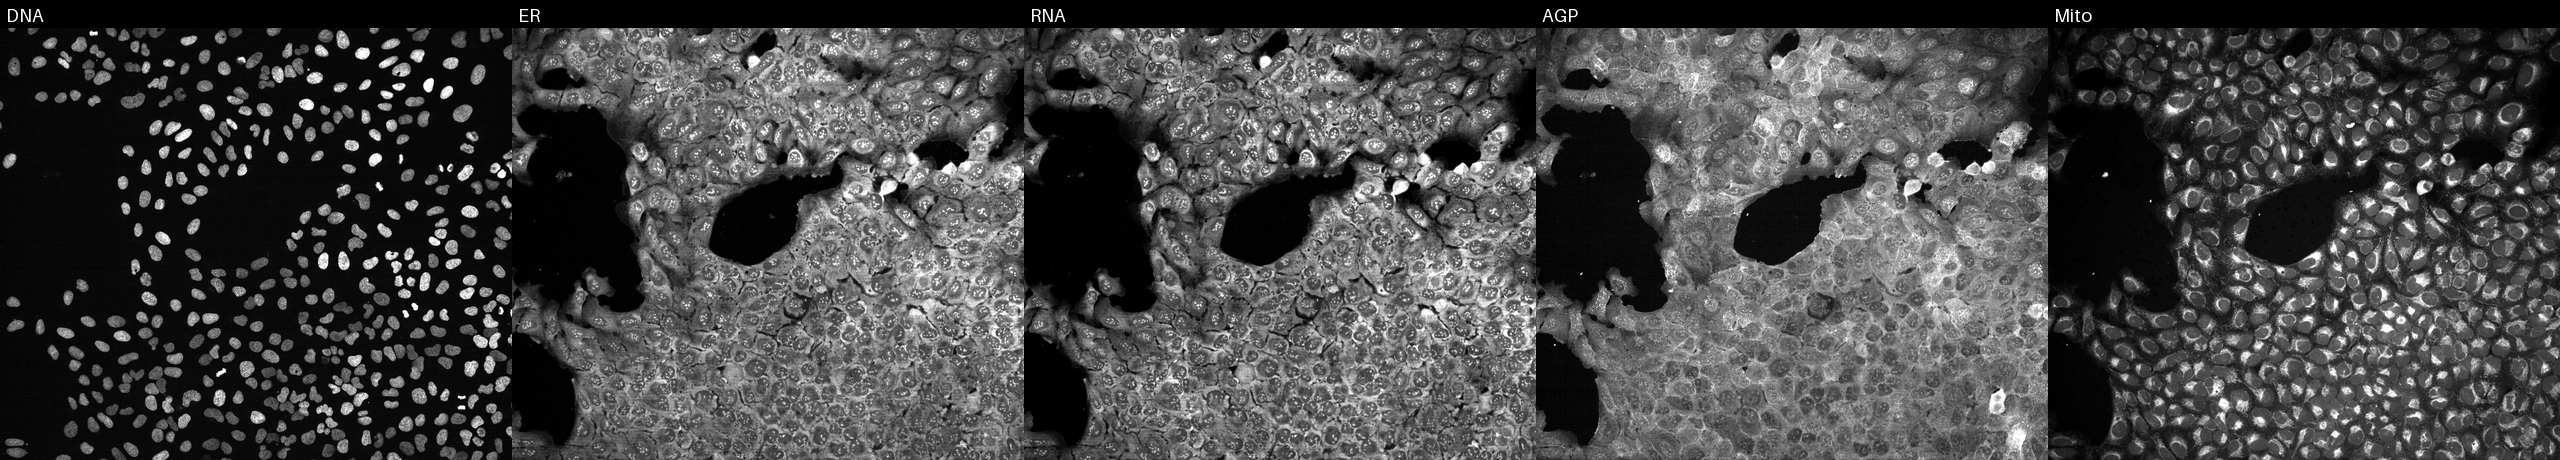
JUMP Cell Painting — CRISPR plate. U2OS cells following CRISPR knockout of PCMTD2. From left to right: Hoechst 33342, concanavalin A, SYTO 14, phalloidin and WGA, MitoTracker.